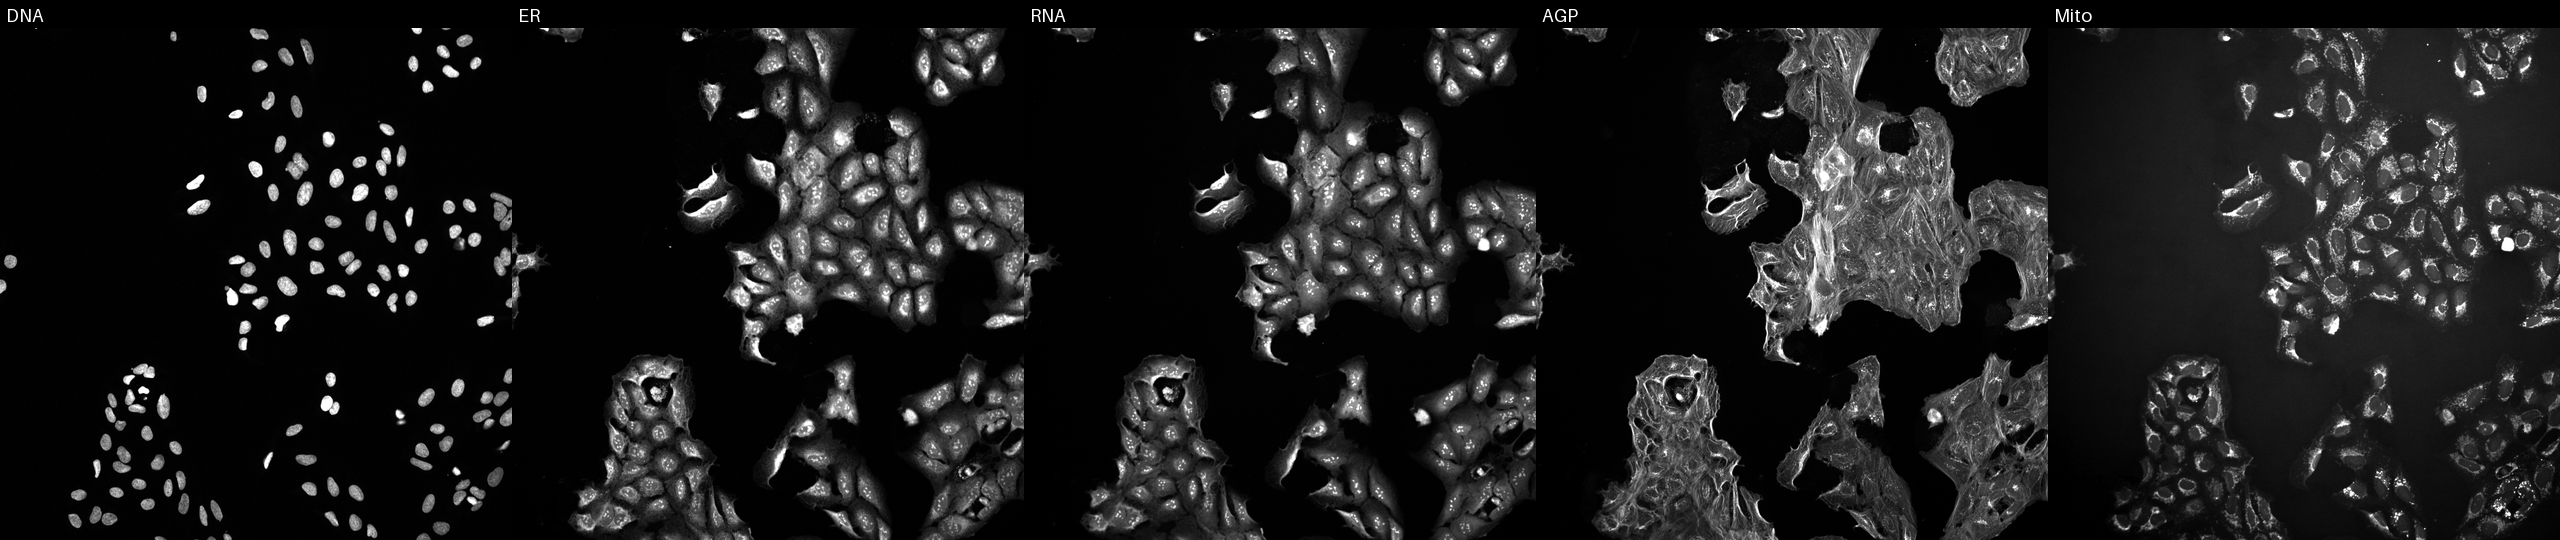
High-content fluorescence microscopy (Cell Painting). Cell line: U2OS. Perturbation: treated with a small-molecule compound (InChIKey MAKMQGKJURAJEN-UHFFFAOYSA-N). The five panels, left to right, show DNA (nuclei); ER (endoplasmic reticulum); RNA (nucleoli and cytoplasmic RNA); AGP (actin cytoskeleton, Golgi, and plasma membrane); Mito (mitochondria). Source 10, plate Dest210726-160150, well G02.